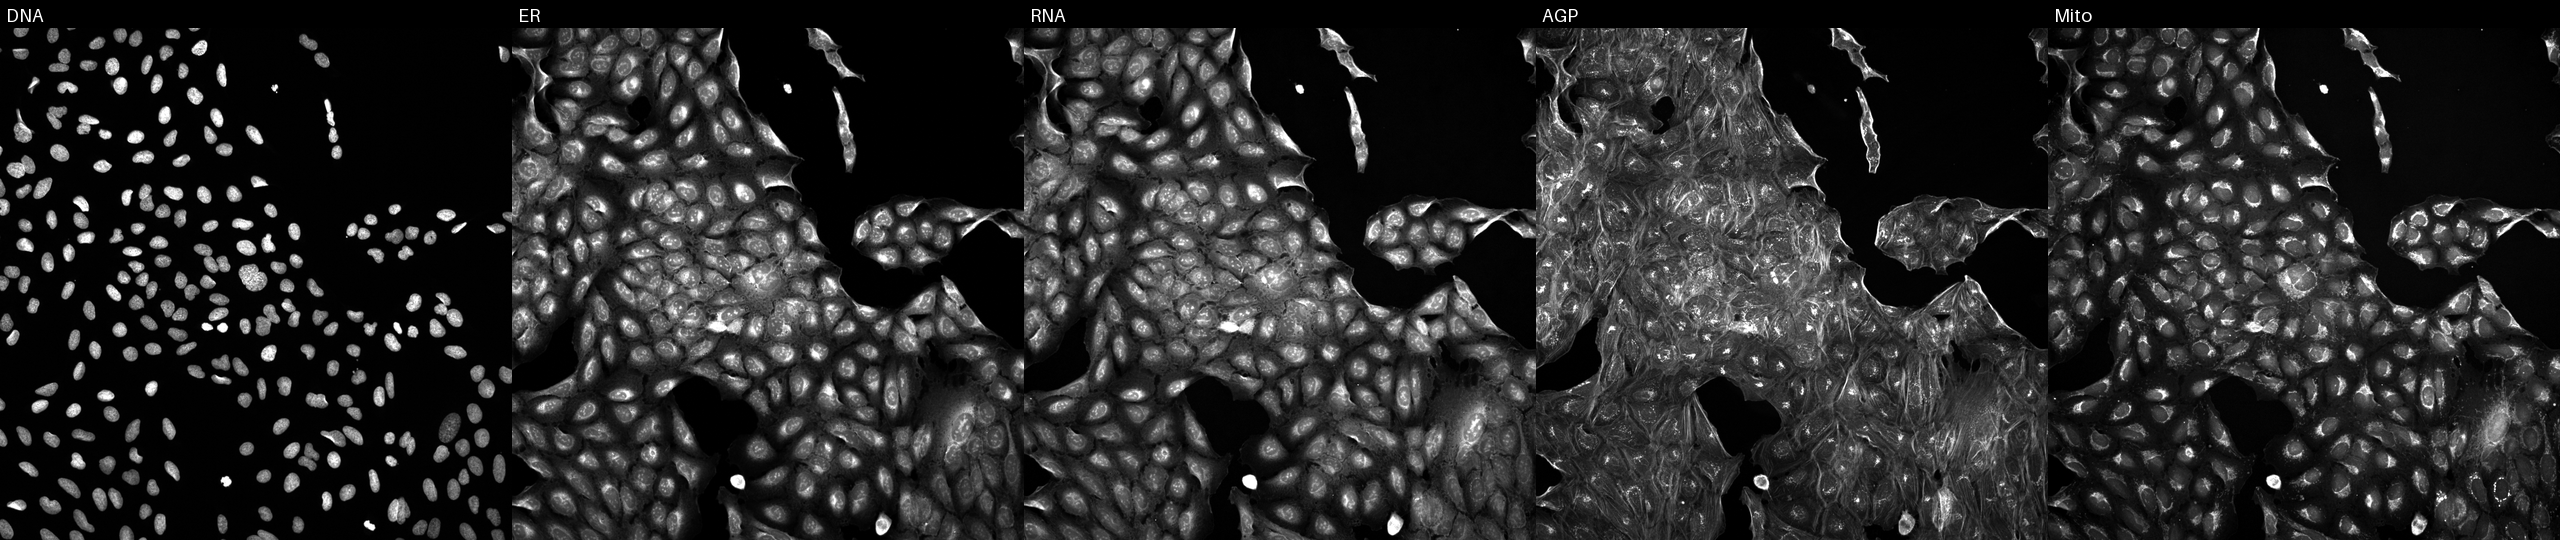
JUMP Cell Painting — TARGET2 plate. U2OS cells exposed to a small-molecule compound (InChIKey DXZRBHUCOHBAHP-UHFFFAOYSA-N). From left to right: Hoechst 33342, concanavalin A, SYTO 14, phalloidin and WGA, MitoTracker.